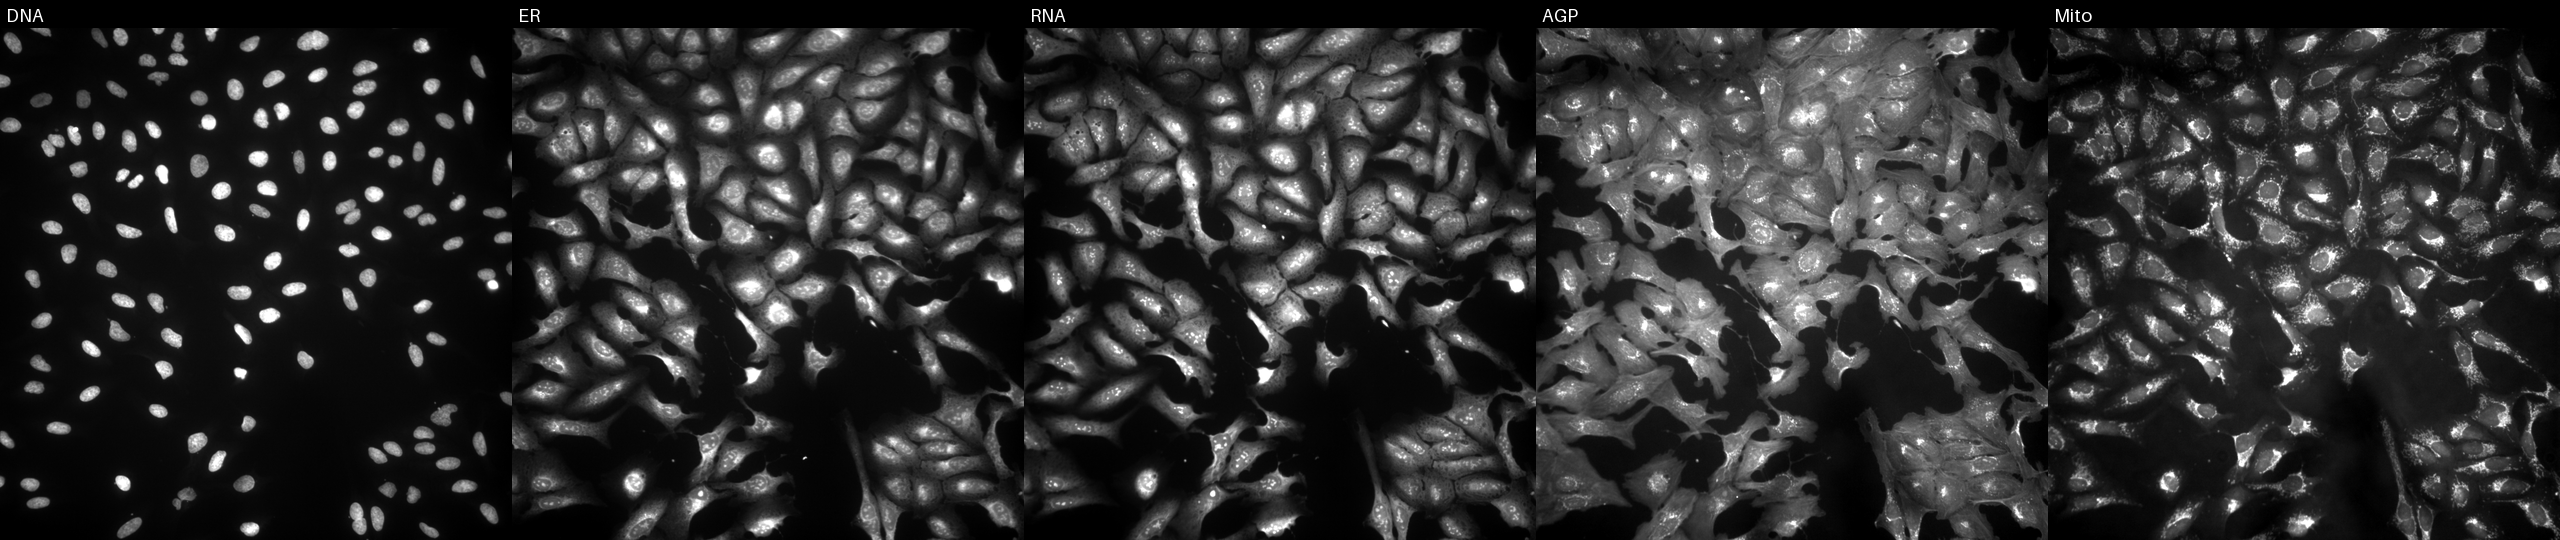
Five-channel Cell Painting image of U2OS cells expressing LUCIFERASE (ORF negative control) (JUMP id JCP2022_915130). From left to right: DNA, ER, RNA, AGP, and Mito. Source 4, plate BR00123506, well C19.